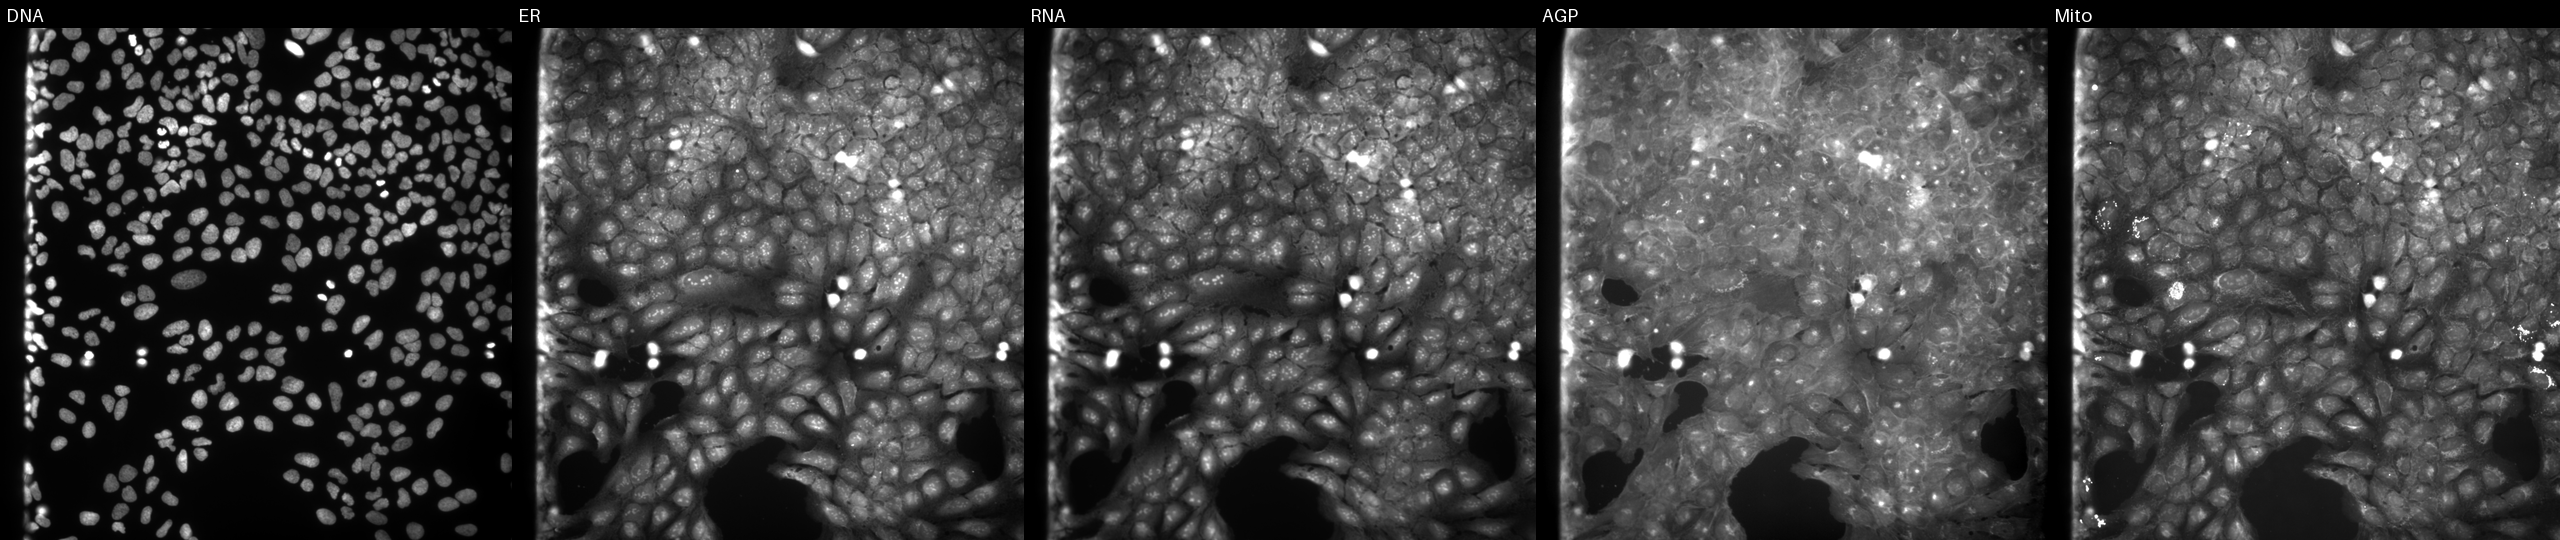
This image strip shows the five Cell Painting channels for a single field of U2OS cells exposed to a small-molecule compound (InChIKey UIJZKYRDRYAYTD-UHFFFAOYSA-N). From left to right: Hoechst 33342, concanavalin A, SYTO 14, phalloidin and WGA, MitoTracker.